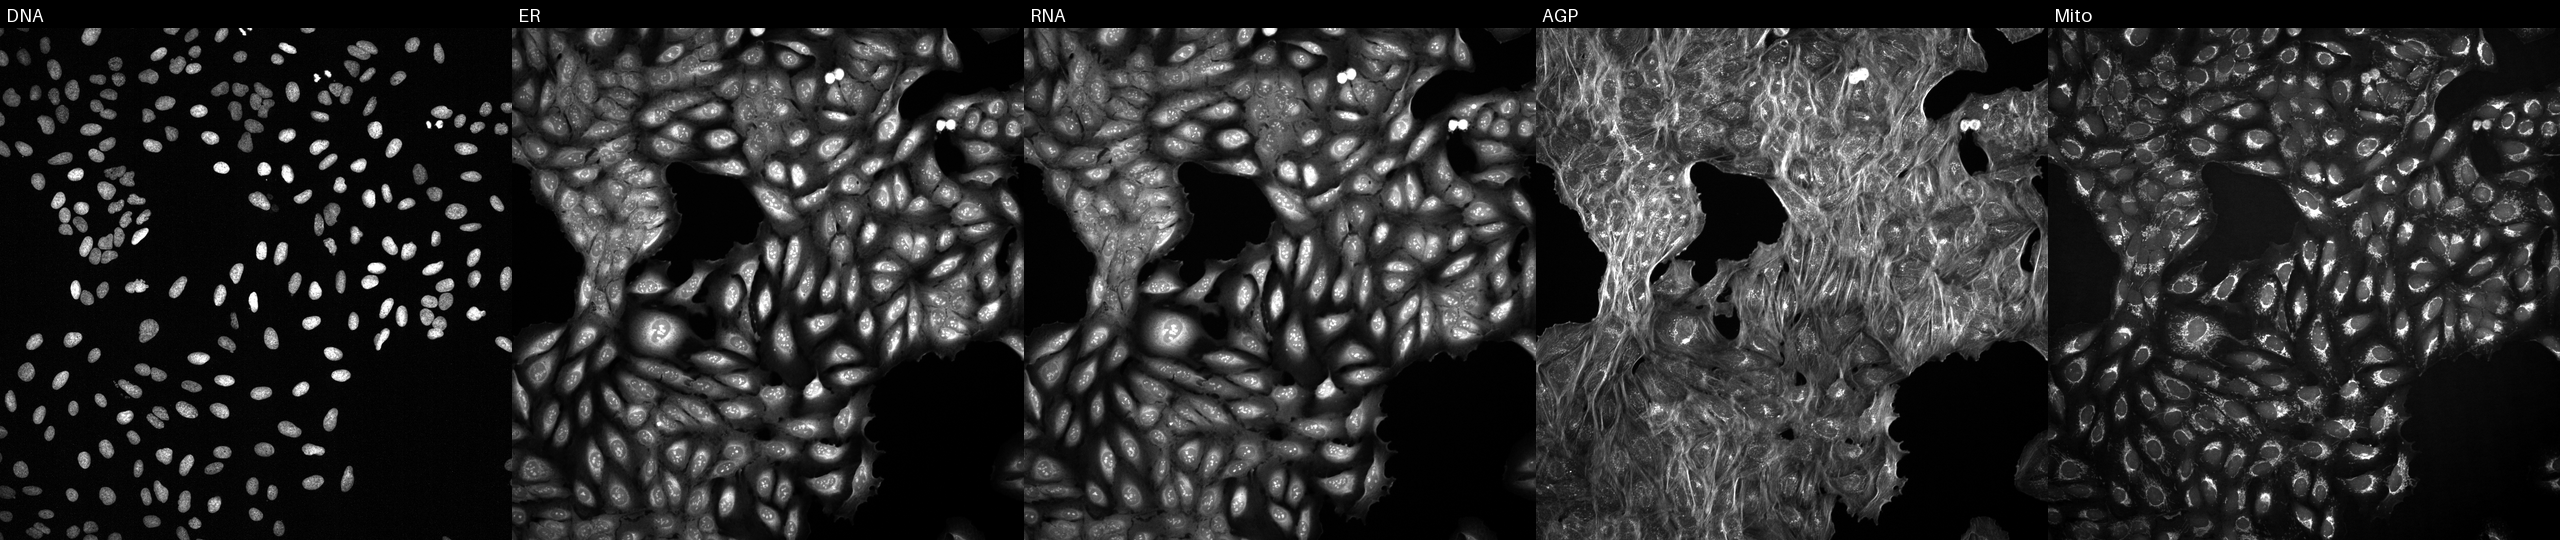
Five-channel Cell Painting image of U2OS cells exposed to DMSO alone as a negative control. Channels (left→right): DNA, ER, RNA, AGP, and Mito.